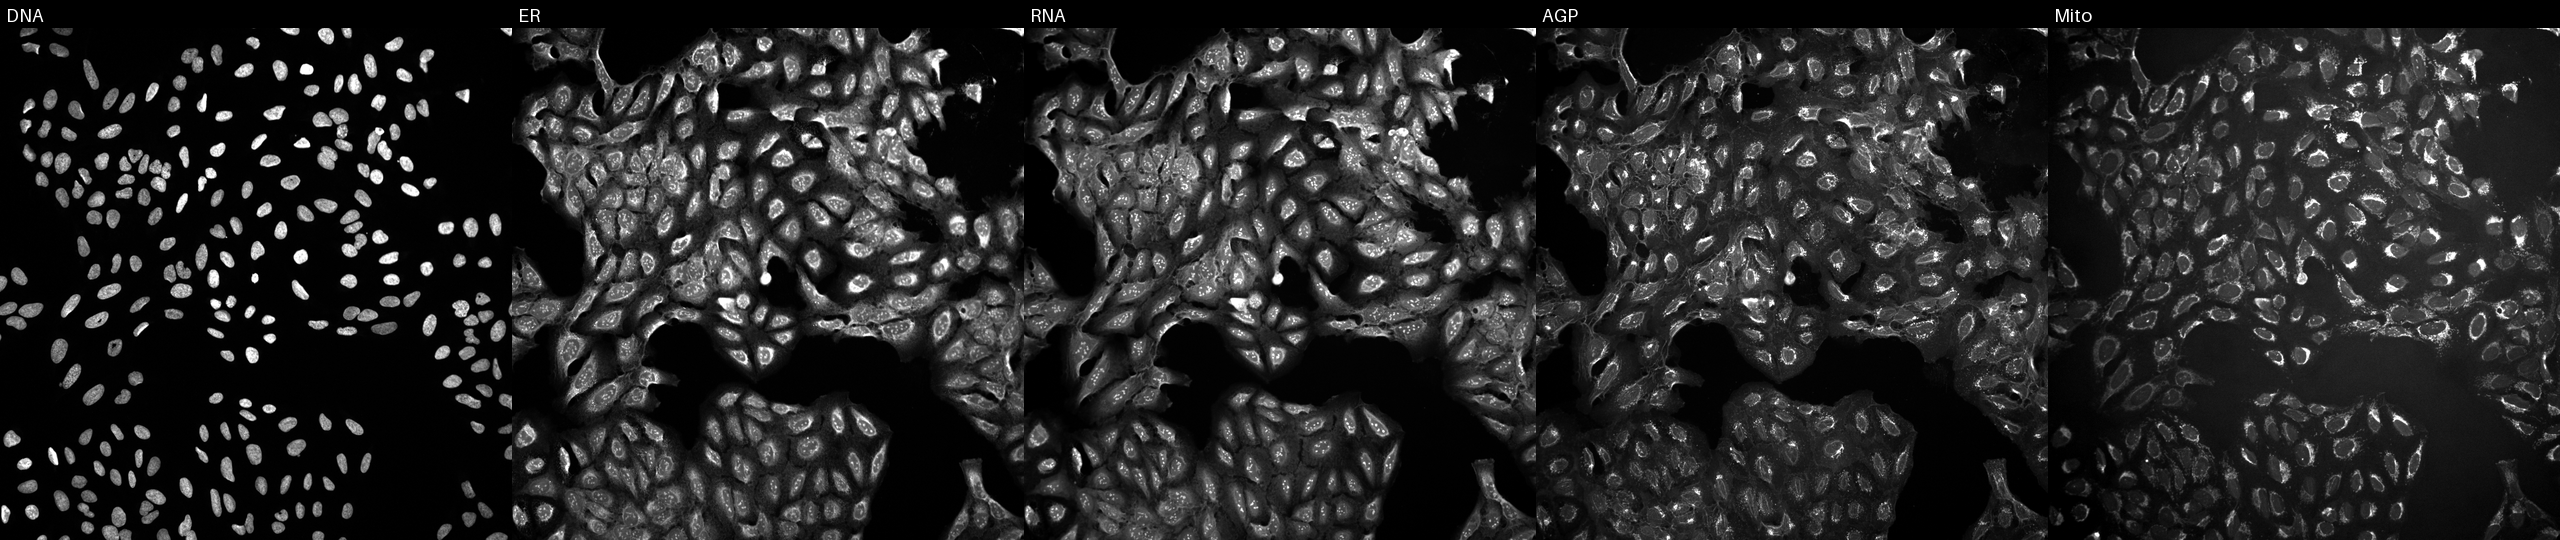
JUMP Cell Painting — TARGET2 plate. U2OS cells exposed to a small-molecule compound [SMILES: CC(=O)c1ccc(S(=O)(=O)NC(=O)NC2CCCCC2)cc1]. From left to right: Hoechst 33342, concanavalin A, SYTO 14, phalloidin and WGA, MitoTracker. Source 10, plate Dest210803-153958, well M08.